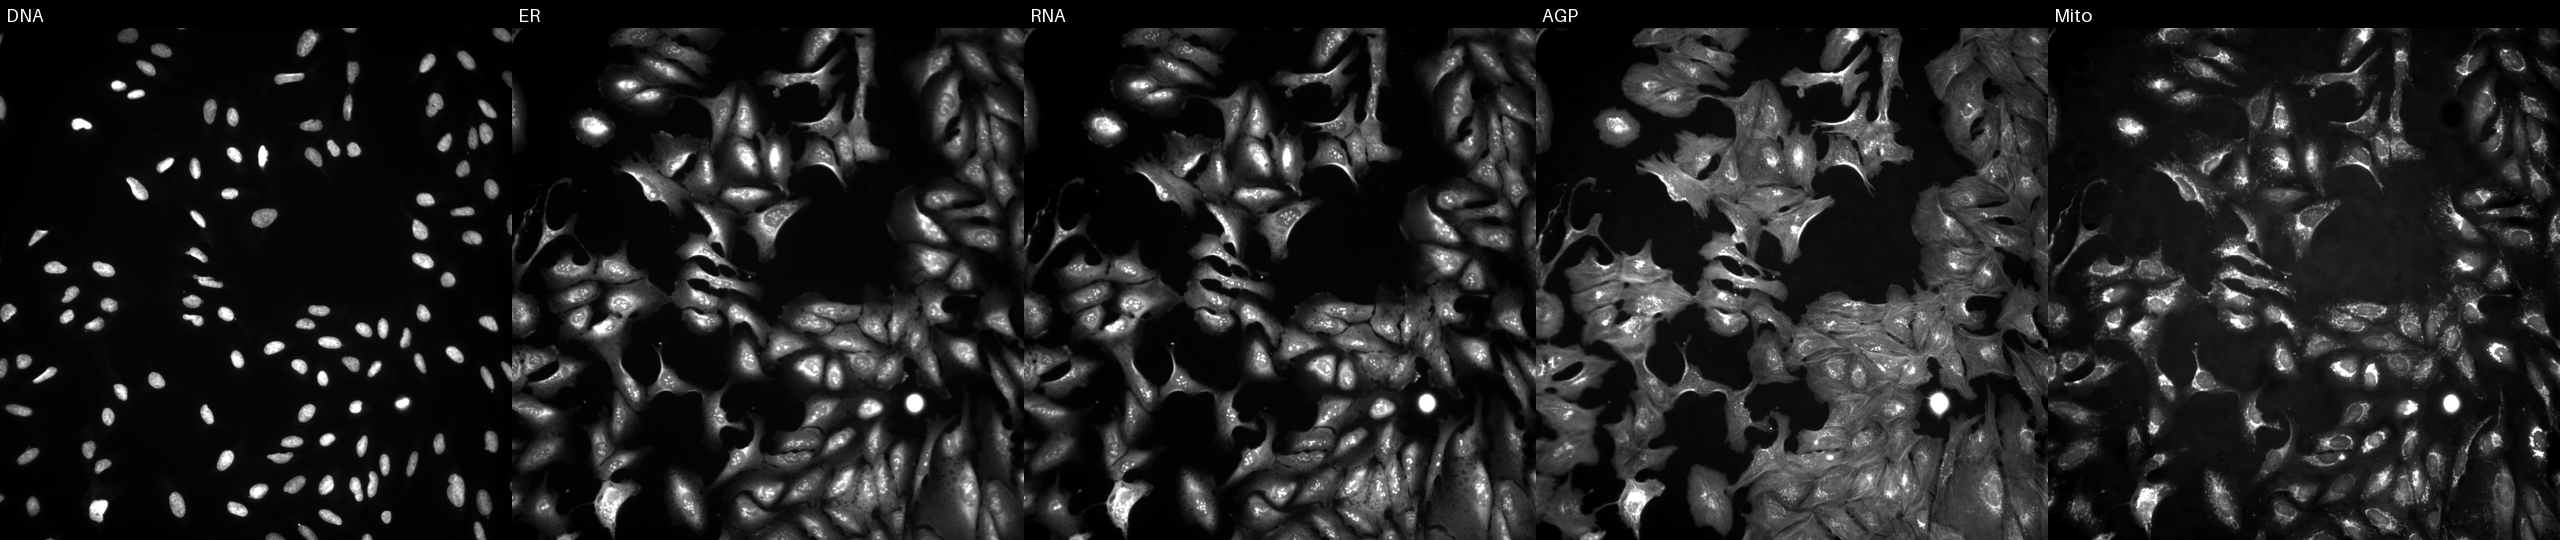
U2OS cells, Cell Painting assay, overexpressing CLDN20 via ORF transduction (JUMP id JCP2022_902947). Panels show, left to right, DNA, ER, RNA, AGP, and Mito. Each panel is percentile-stretched 16-bit fluorescence. Source 4, plate BR00124784, well H20.